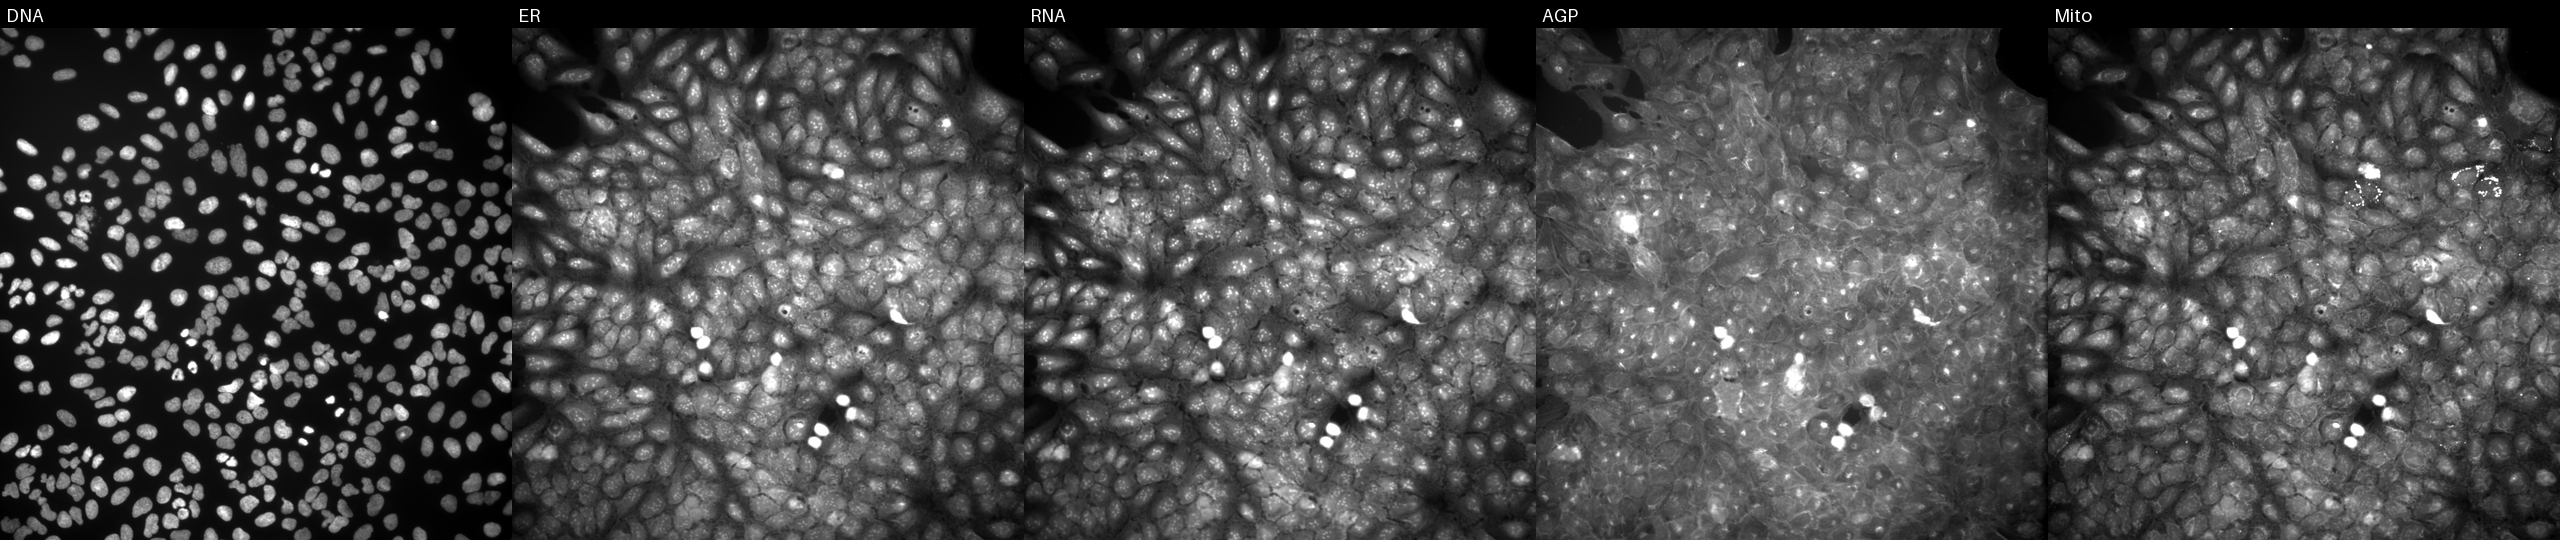
Five-channel Cell Painting image of U2OS cells exposed to DMSO alone as a negative control. Channels (left→right): DNA, ER, RNA, AGP, and Mito.